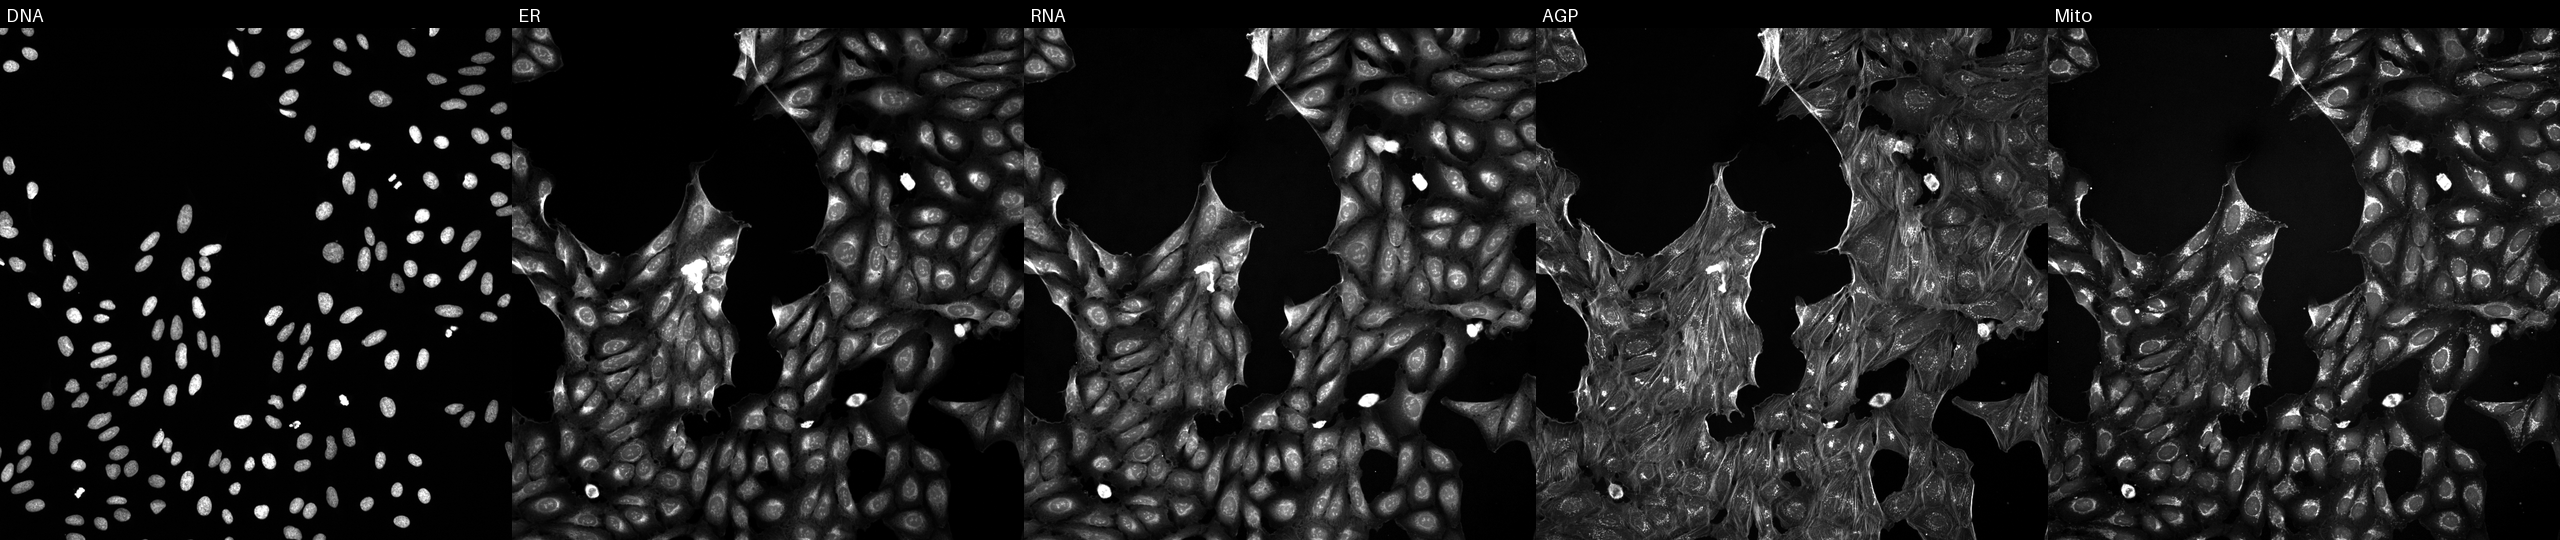
JUMP Cell Painting — TARGET2 plate. U2OS cells perturbed with a small-molecule compound [SMILES: COC1C=COC2(C)Oc3c(C)c(O)c4c(O)c(cc(O)c4c3C2=O)NC(=O)C(C)=CC=CC(C)C(O)C(C)C(O)C(C)C(OC(C)=O)C1C] (JUMP id JCP2022_030713). From left to right: DNA, ER, RNA, AGP, and Mito.